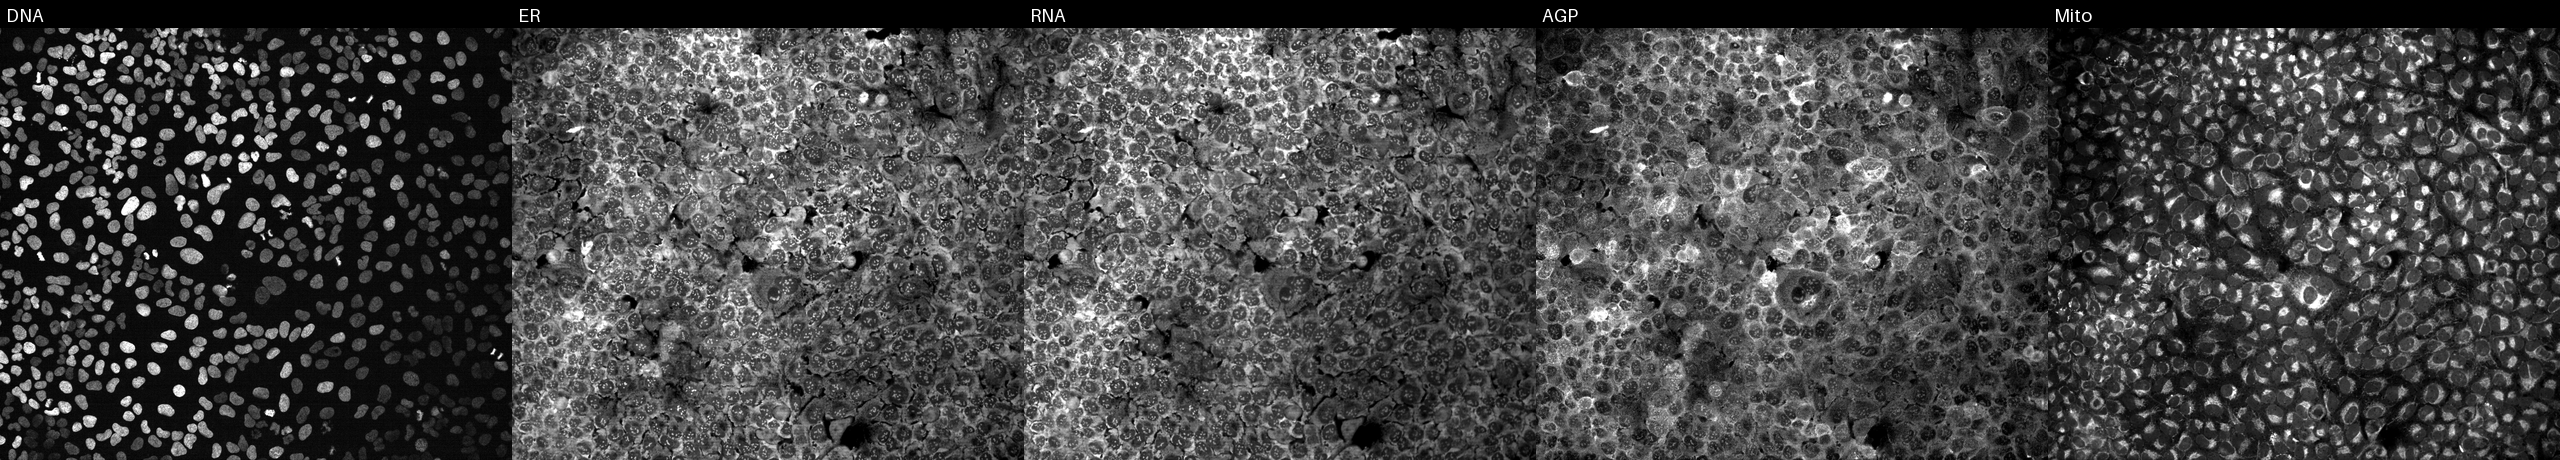
Five-channel Cell Painting image of U2OS cells with no CRISPR guide (negative control) (JUMP id JCP2022_800001). Channels (left→right): Hoechst 33342, concanavalin A, SYTO 14, phalloidin and WGA, MitoTracker.